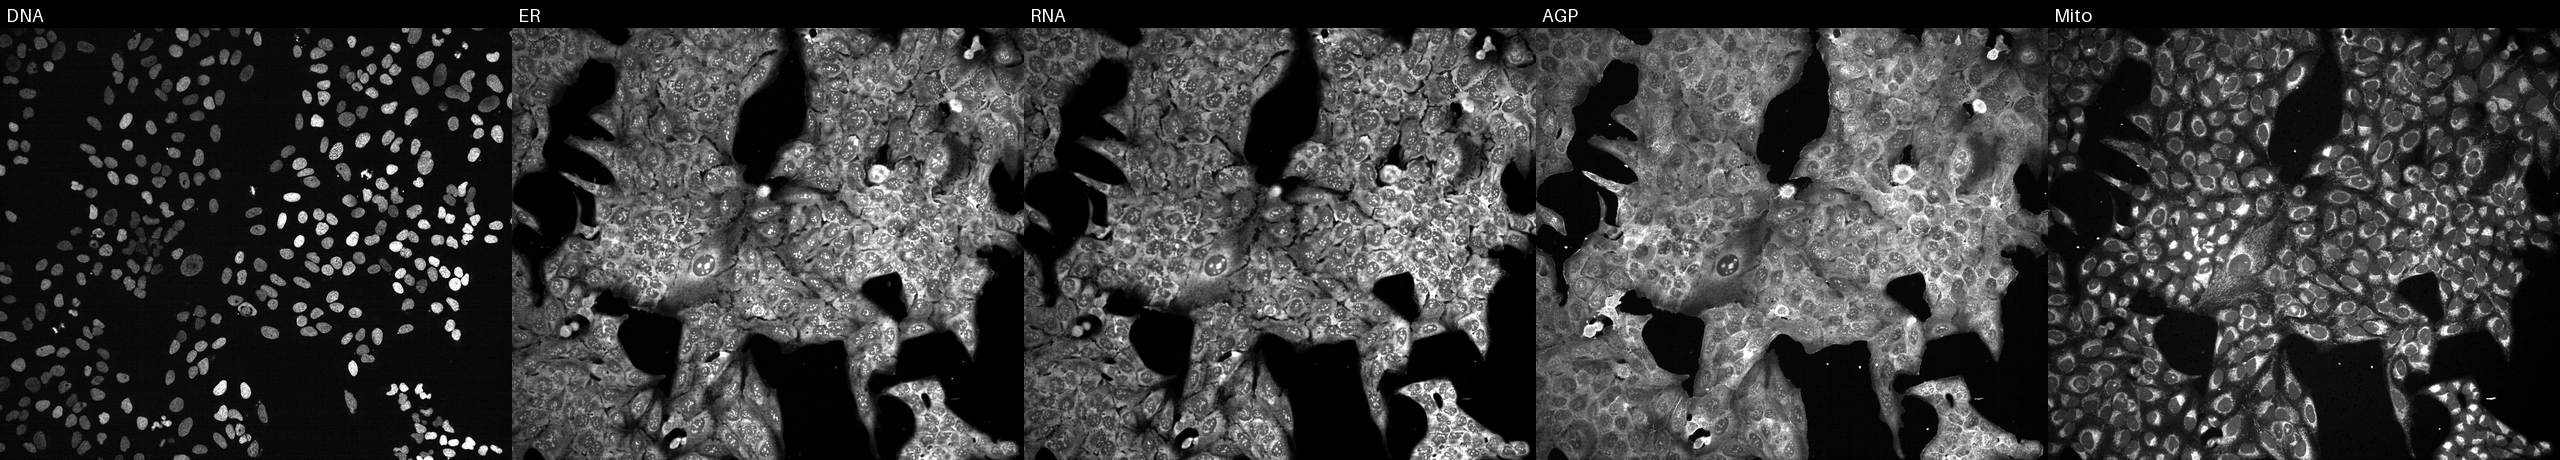
U2OS cells, Cell Painting assay, CRISPR-edited to disrupt FNTA (JUMP id JCP2022_802437). From left to right: DNA (nuclei); ER (endoplasmic reticulum); RNA (nucleoli and cytoplasmic RNA); AGP (actin cytoskeleton, Golgi, and plasma membrane); Mito (mitochondria). Each panel is percentile-stretched 16-bit fluorescence.